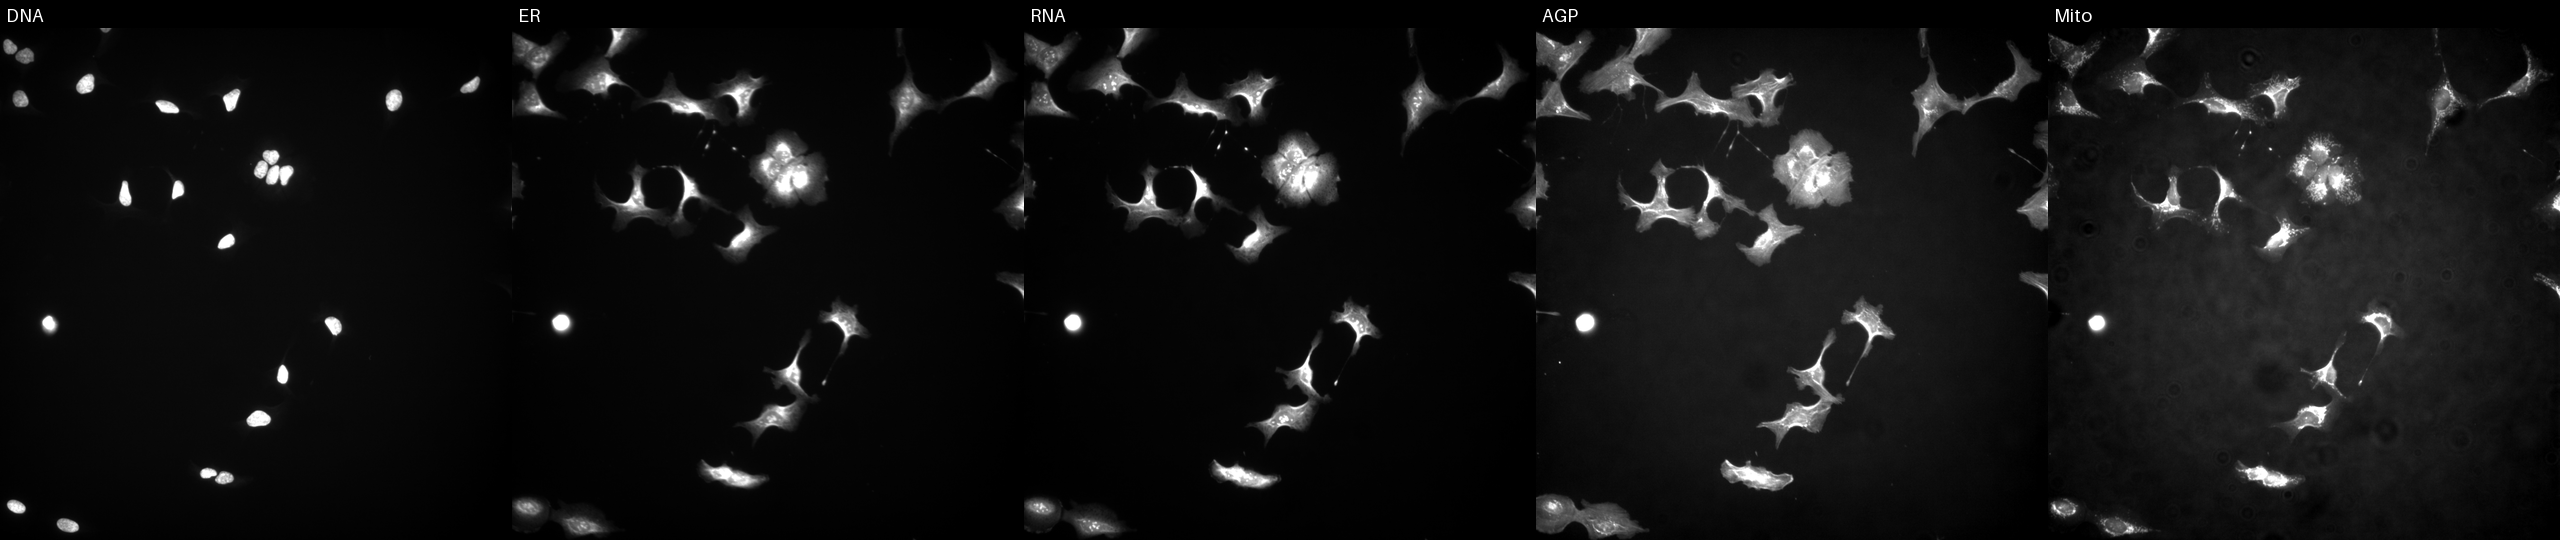
High-content fluorescence microscopy (Cell Painting). Cell line: U2OS. Perturbation: transduced with an ORF construct for LINC01140 (JUMP id JCP2022_913512). The five panels, left to right, show DNA, ER, RNA, AGP, and Mito.